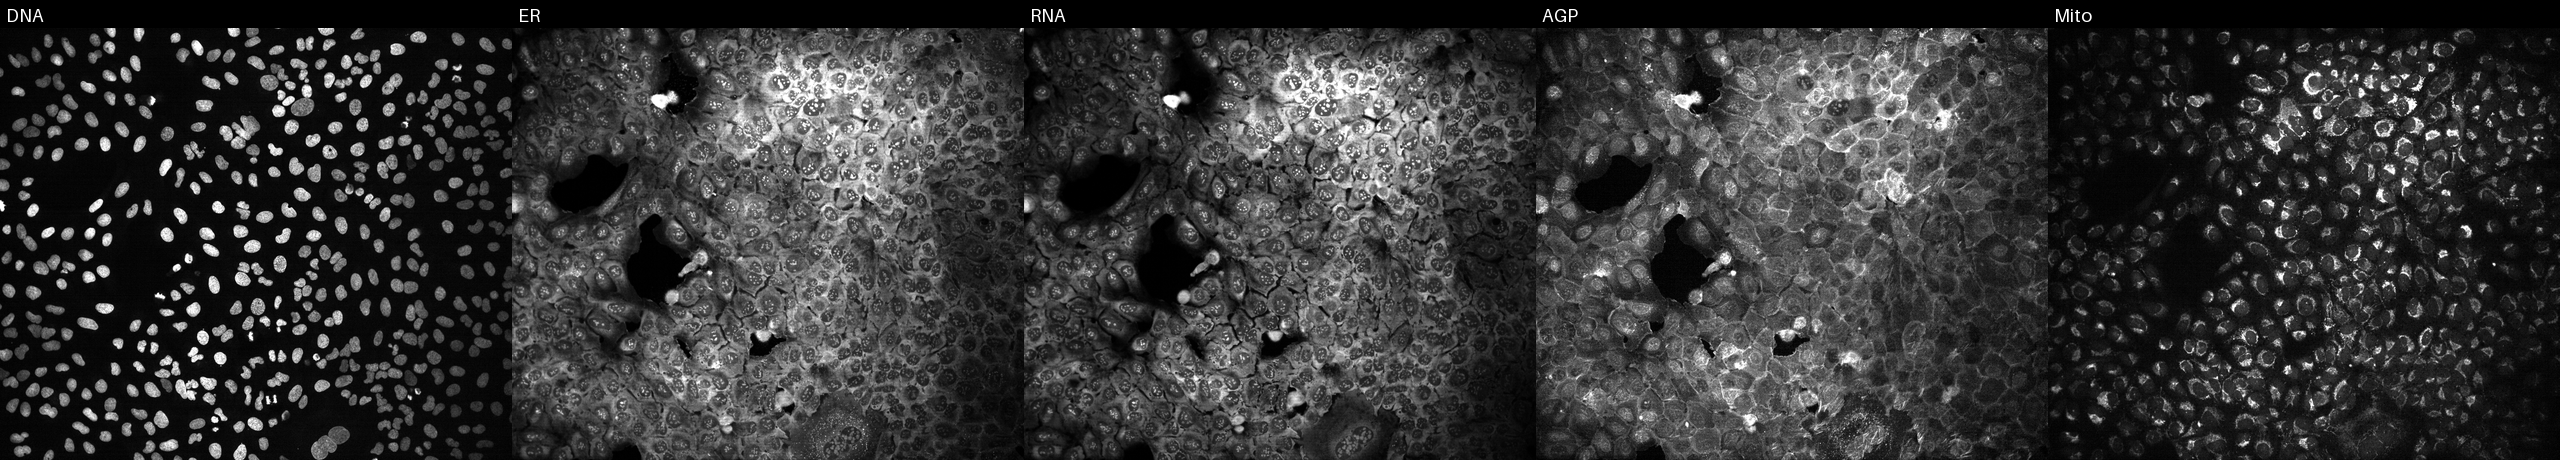
JUMP Cell Painting — CRISPR plate. U2OS cells with no CRISPR guide (negative control) (JUMP id JCP2022_800001). From left to right: DNA, ER, RNA, AGP, and Mito.